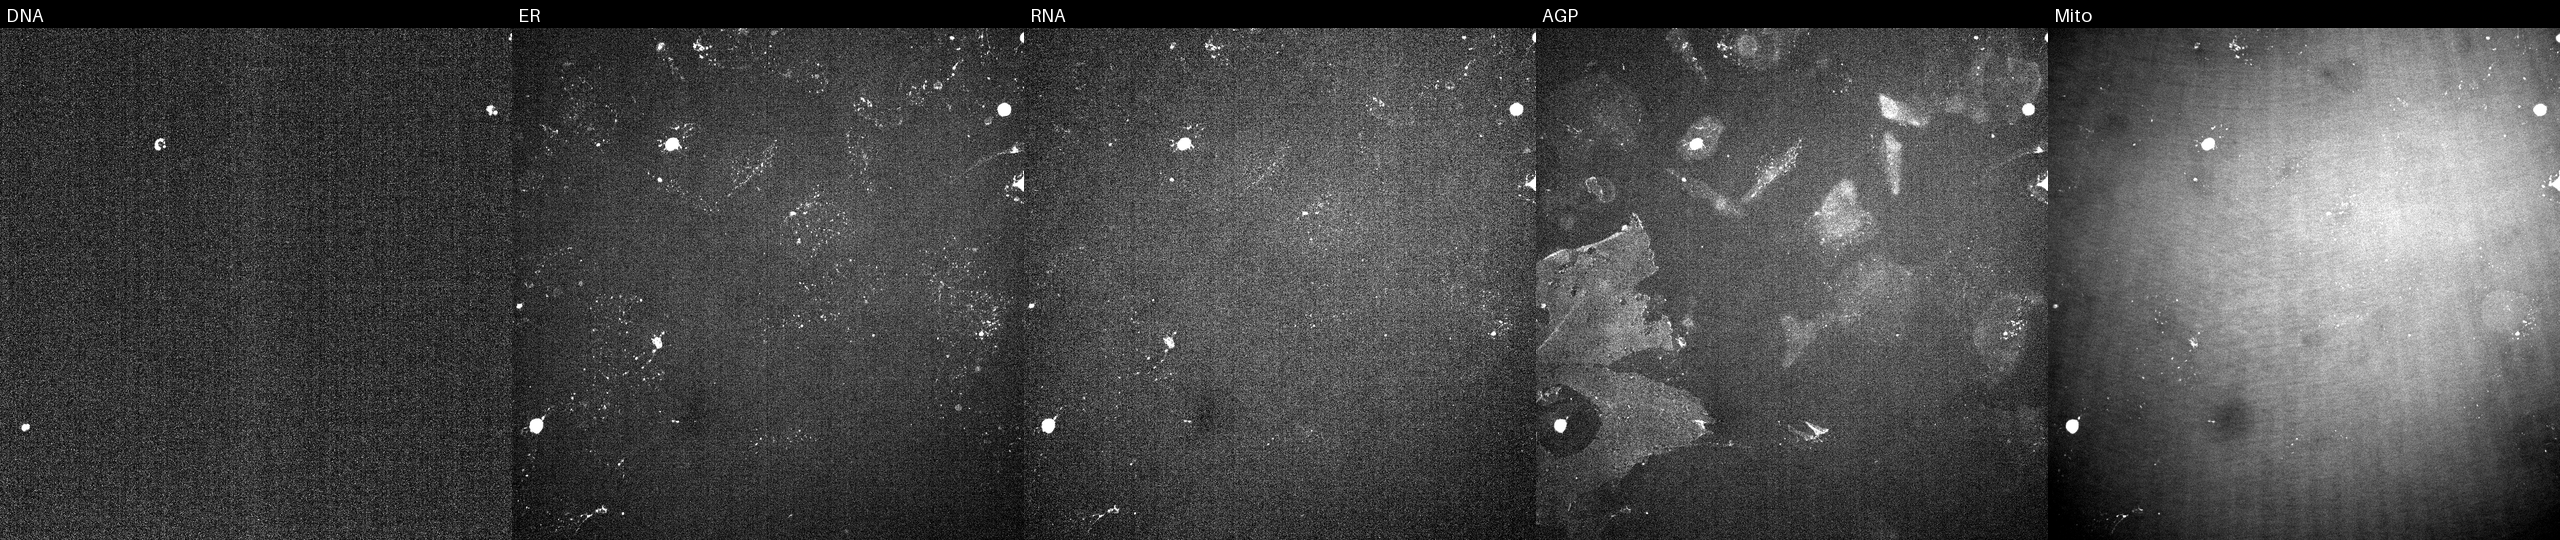
This image strip shows the five Cell Painting channels for a single field of U2OS cells with an unidentified perturbation (not annotated in JUMP metadata). Panels show, left to right, DNA, ER, RNA, AGP, and Mito.